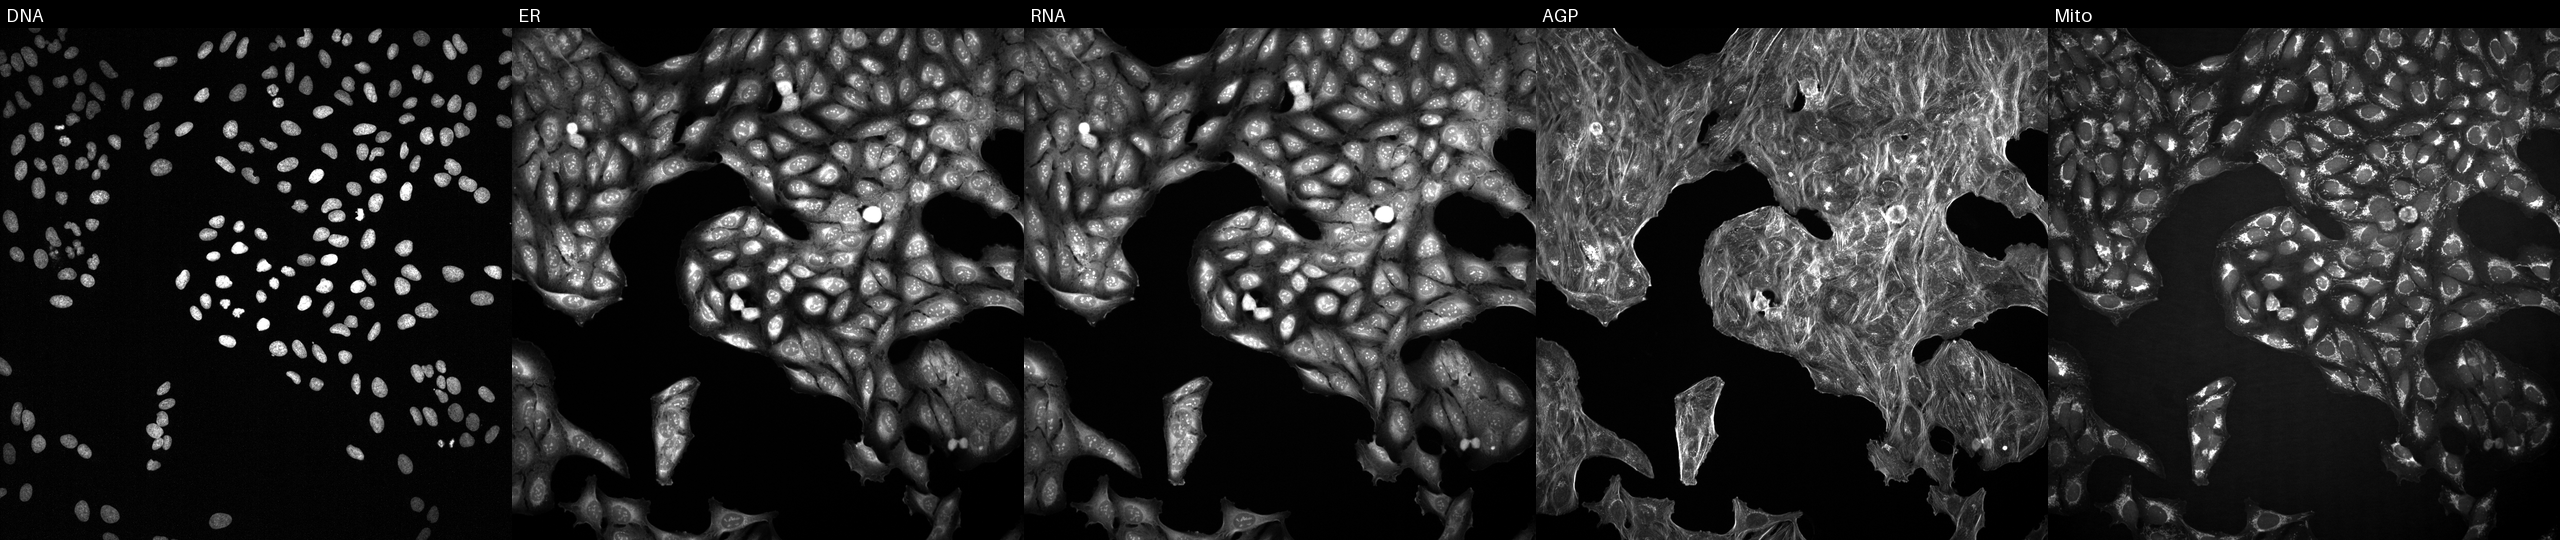
JUMP Cell Painting — COMPOUND plate. U2OS cells treated with aloxistatin (positive-control compound). From left to right: Hoechst 33342, concanavalin A, SYTO 14, phalloidin and WGA, MitoTracker.